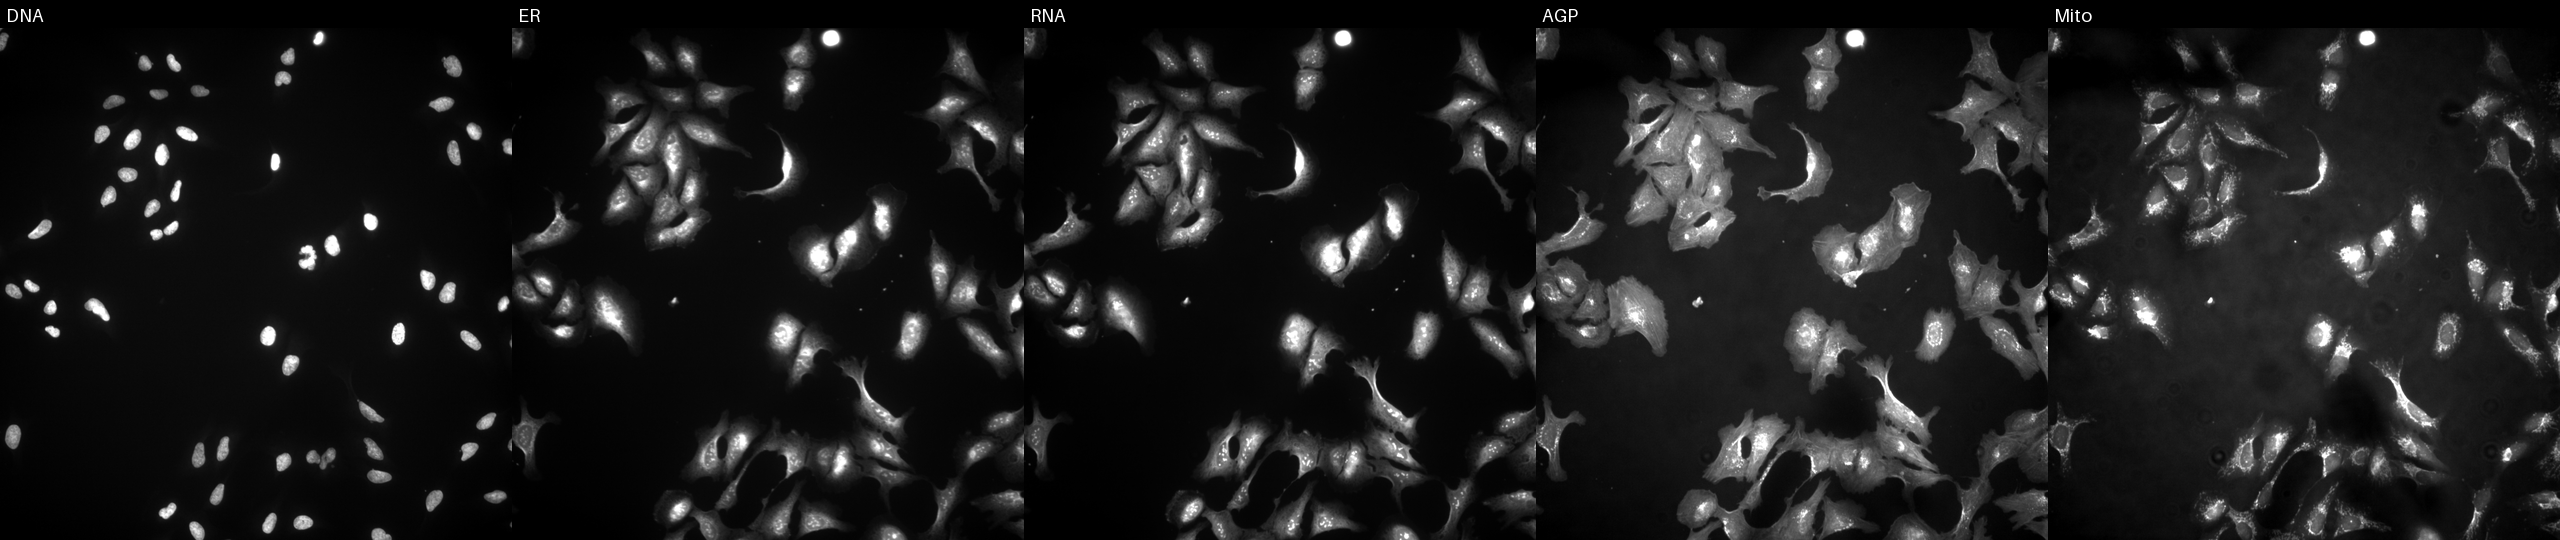
Five-channel Cell Painting image of U2OS cells with RHOBTB3 overexpressed (ORF). From left to right: DNA (nuclei); ER (endoplasmic reticulum); RNA (nucleoli and cytoplasmic RNA); AGP (actin cytoskeleton, Golgi, and plasma membrane); Mito (mitochondria).